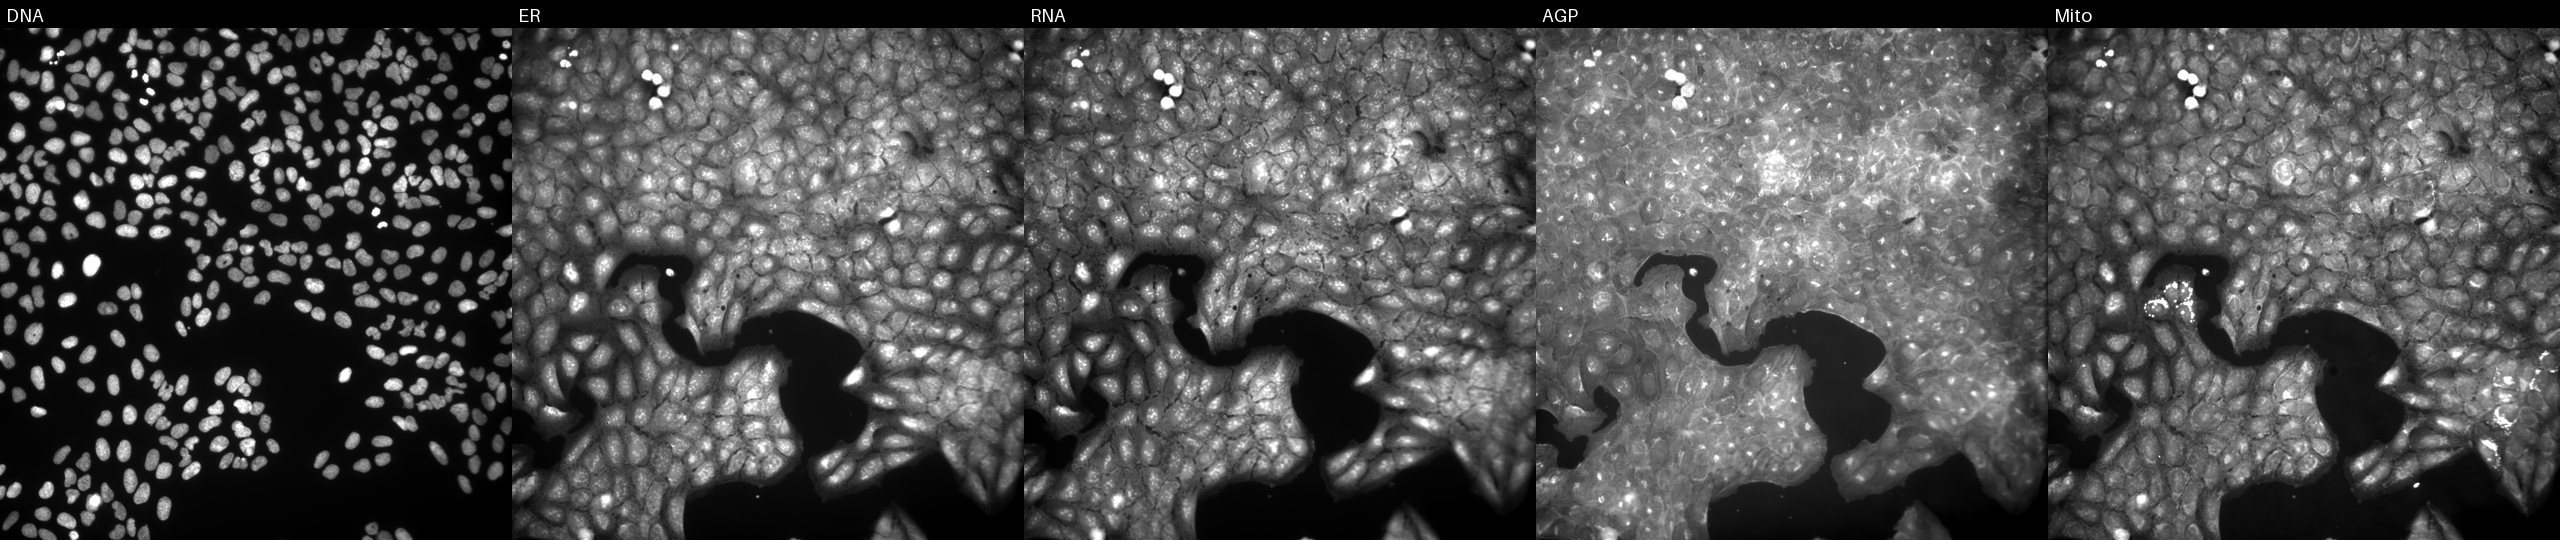
Five-channel Cell Painting image of U2OS cells treated with a small-molecule compound (InChIKey OZGMDLMBOCCJJC-UHFFFAOYSA-N) (JUMP id JCP2022_067086). From left to right: DNA, ER, RNA, AGP, and Mito.